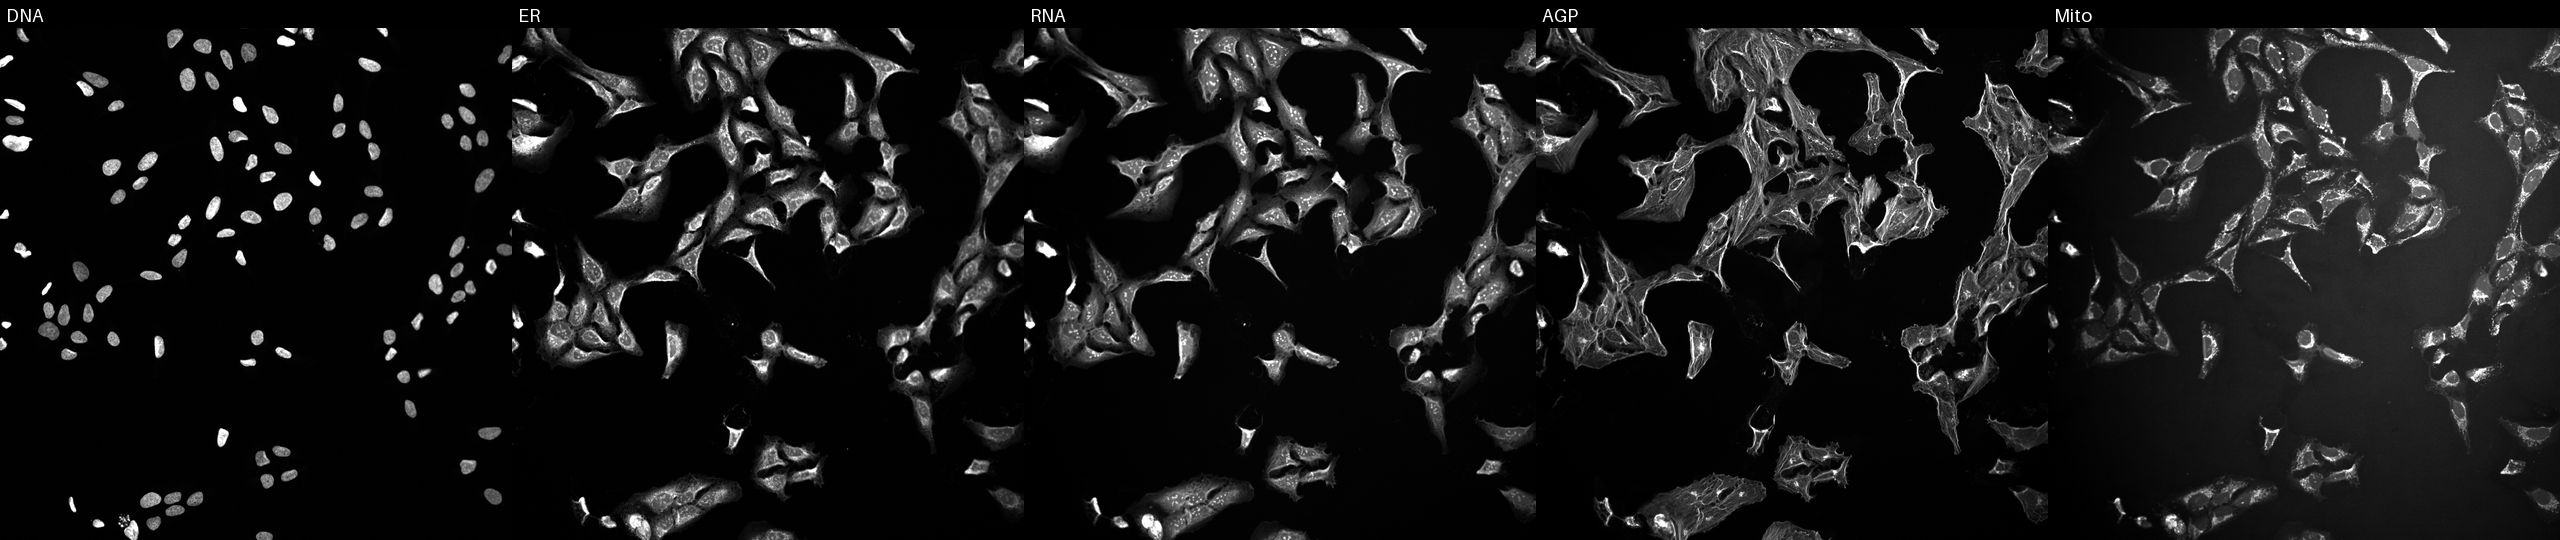
The five panels, left to right, show DNA, ER, RNA, AGP, and Mito. U2OS osteosarcoma cells perturbed with a small-molecule compound [SMILES: Cc1cc(N=c2[nH]cc(Cl)c(=Nc3ccccc3S(=O)(=O)C(C)C)[nH]2)c(OC(C)C)cc1C1CCNCC1] (JUMP id JCP2022_093480). Cell Painting assay, JUMP-CP dataset.